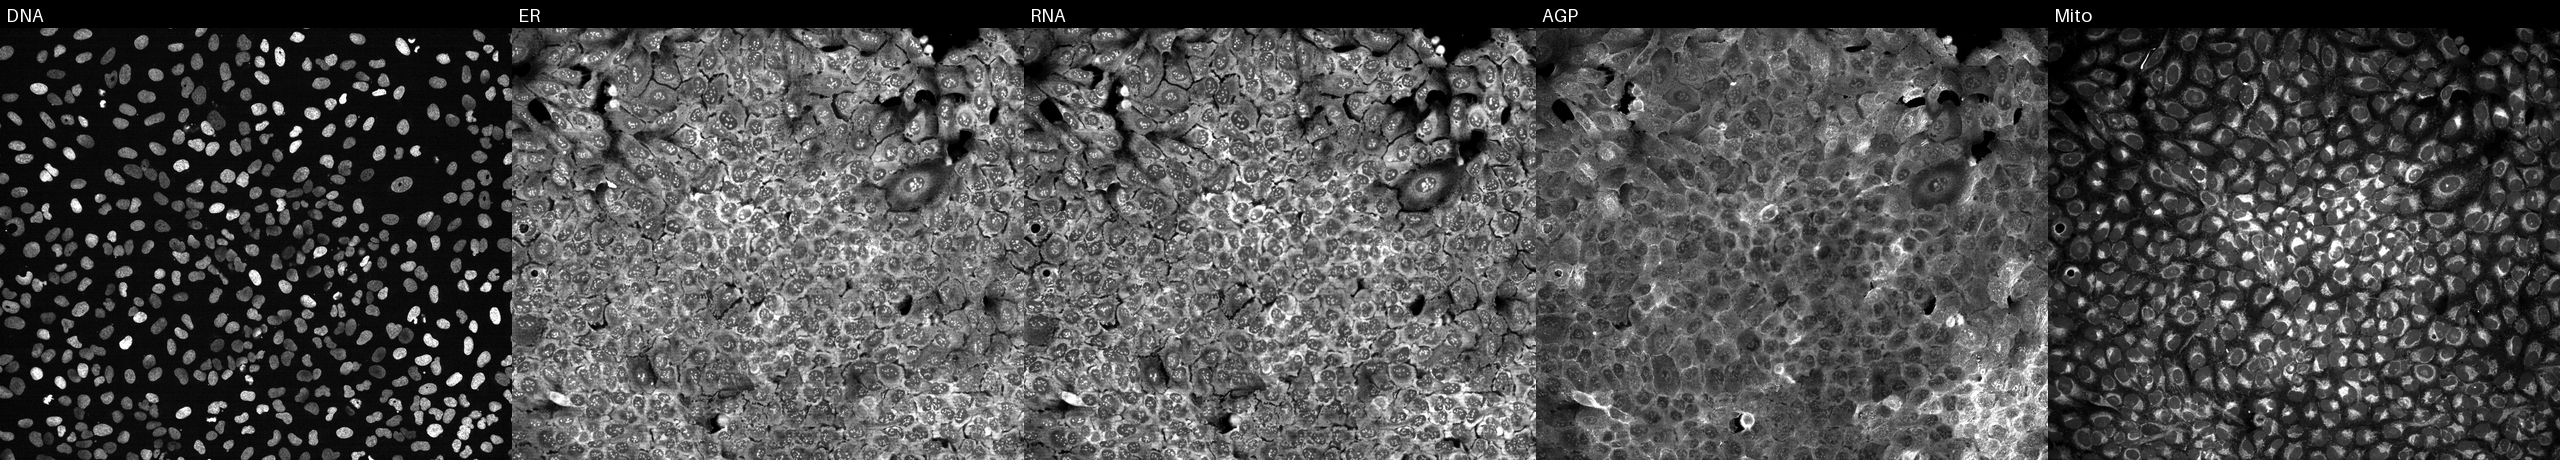
U2OS cells, Cell Painting assay, CRISPR-edited to disrupt PLOD3 (JUMP id JCP2022_805271). The five panels, left to right, show DNA (nuclei); ER (endoplasmic reticulum); RNA (nucleoli and cytoplasmic RNA); AGP (actin cytoskeleton, Golgi, and plasma membrane); Mito (mitochondria). Each panel is percentile-stretched 16-bit fluorescence.